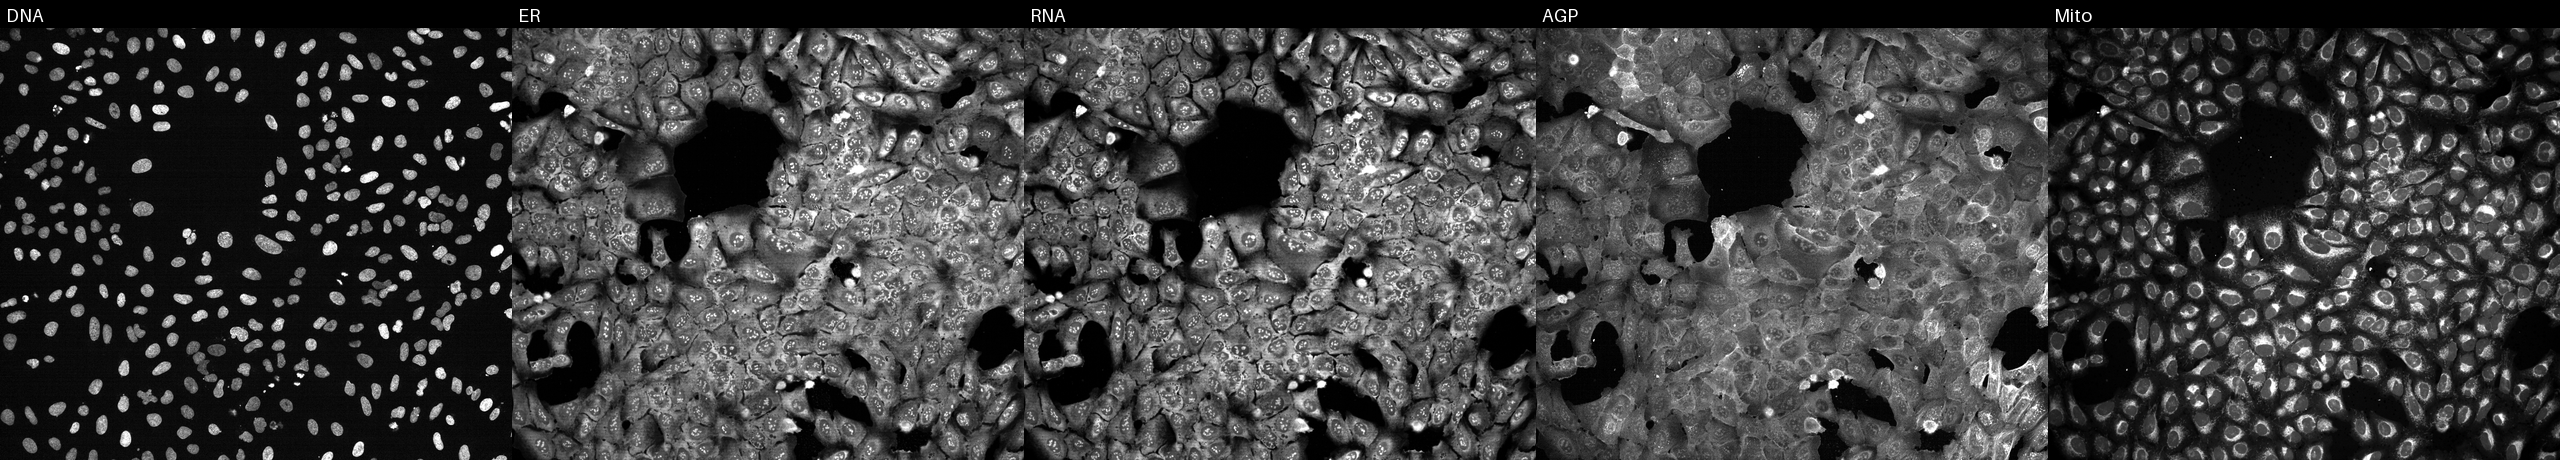
High-content fluorescence microscopy (Cell Painting). Cell line: U2OS. Perturbation: with IMMP1L knocked out by CRISPR (JUMP id JCP2022_803412). The five panels, left to right, show Hoechst 33342, concanavalin A, SYTO 14, phalloidin and WGA, MitoTracker.